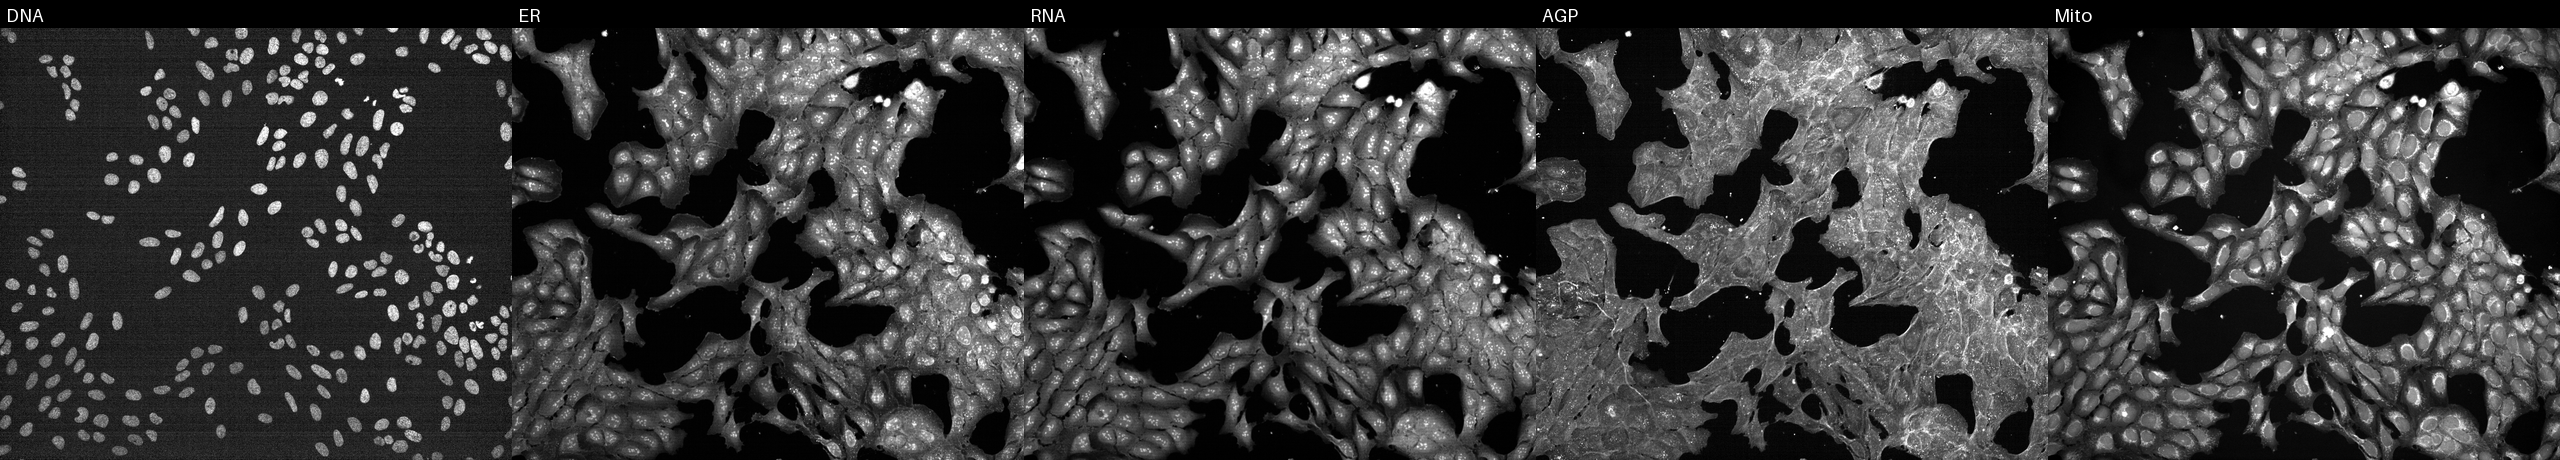
Five-channel Cell Painting image of U2OS cells exposed to DMSO alone as a negative control. Panels show, left to right, DNA (nuclei); ER (endoplasmic reticulum); RNA (nucleoli and cytoplasmic RNA); AGP (actin cytoskeleton, Golgi, and plasma membrane); Mito (mitochondria). Source 7, plate CP1-SC1-25, well N06.